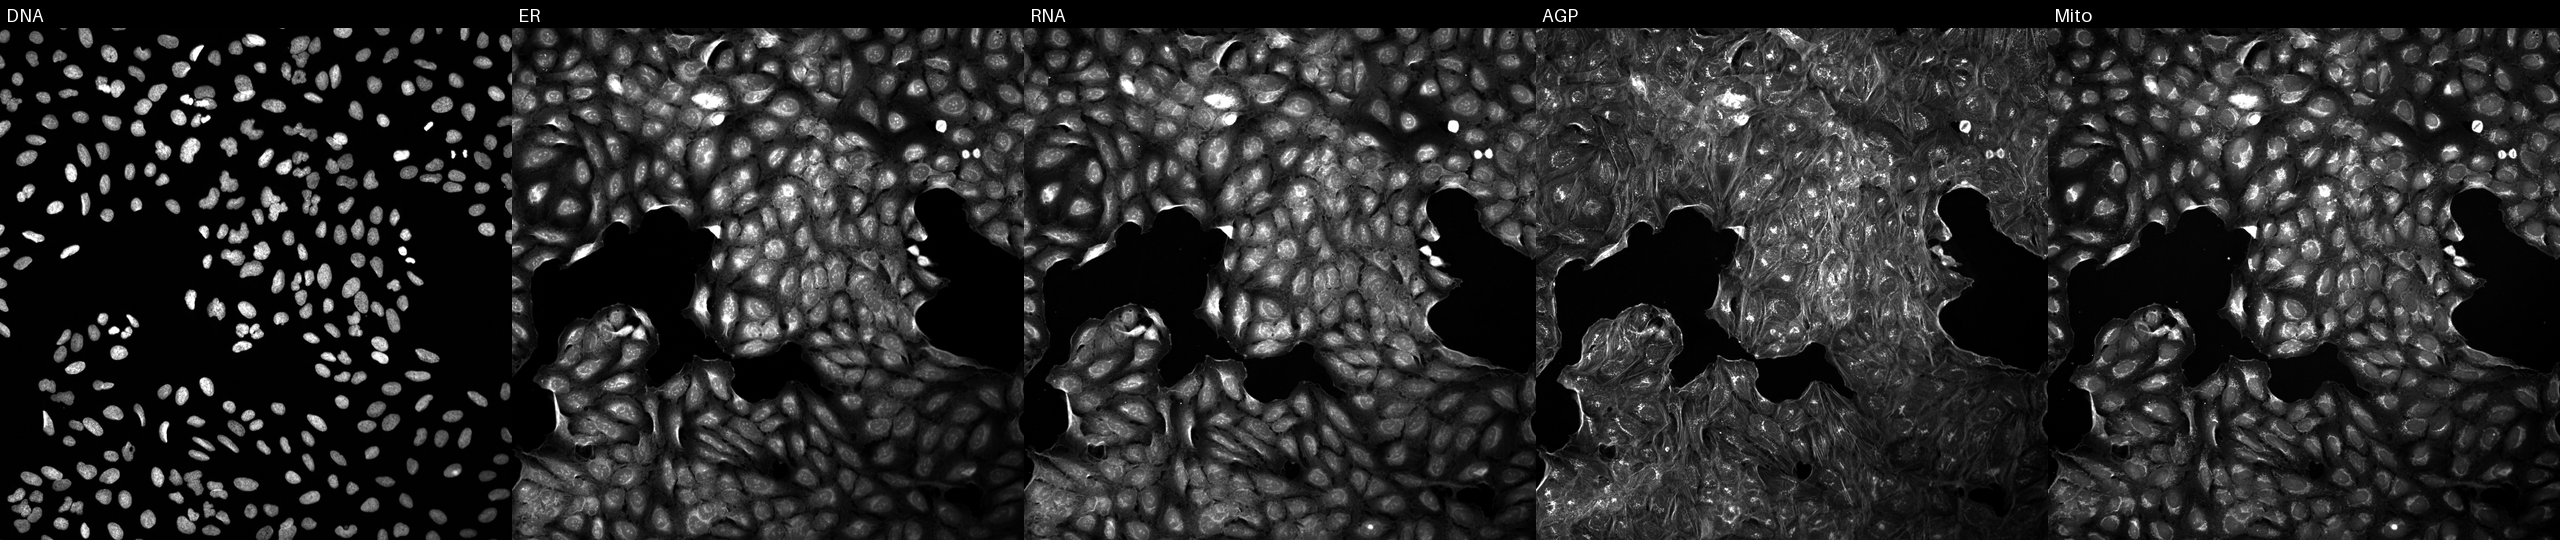
JUMP Cell Painting — COMPOUND plate. U2OS cells treated with a small-molecule compound (InChIKey FXZNHEMYPLWSIO-UHFFFAOYSA-N) [SMILES: CCc1cccc(-n2cc(C(O)Nc3cc(S(=O)(=O)N(CC)CC)ccc3OC)cc2O)c1]. From left to right: Hoechst 33342, concanavalin A, SYTO 14, phalloidin and WGA, MitoTracker.